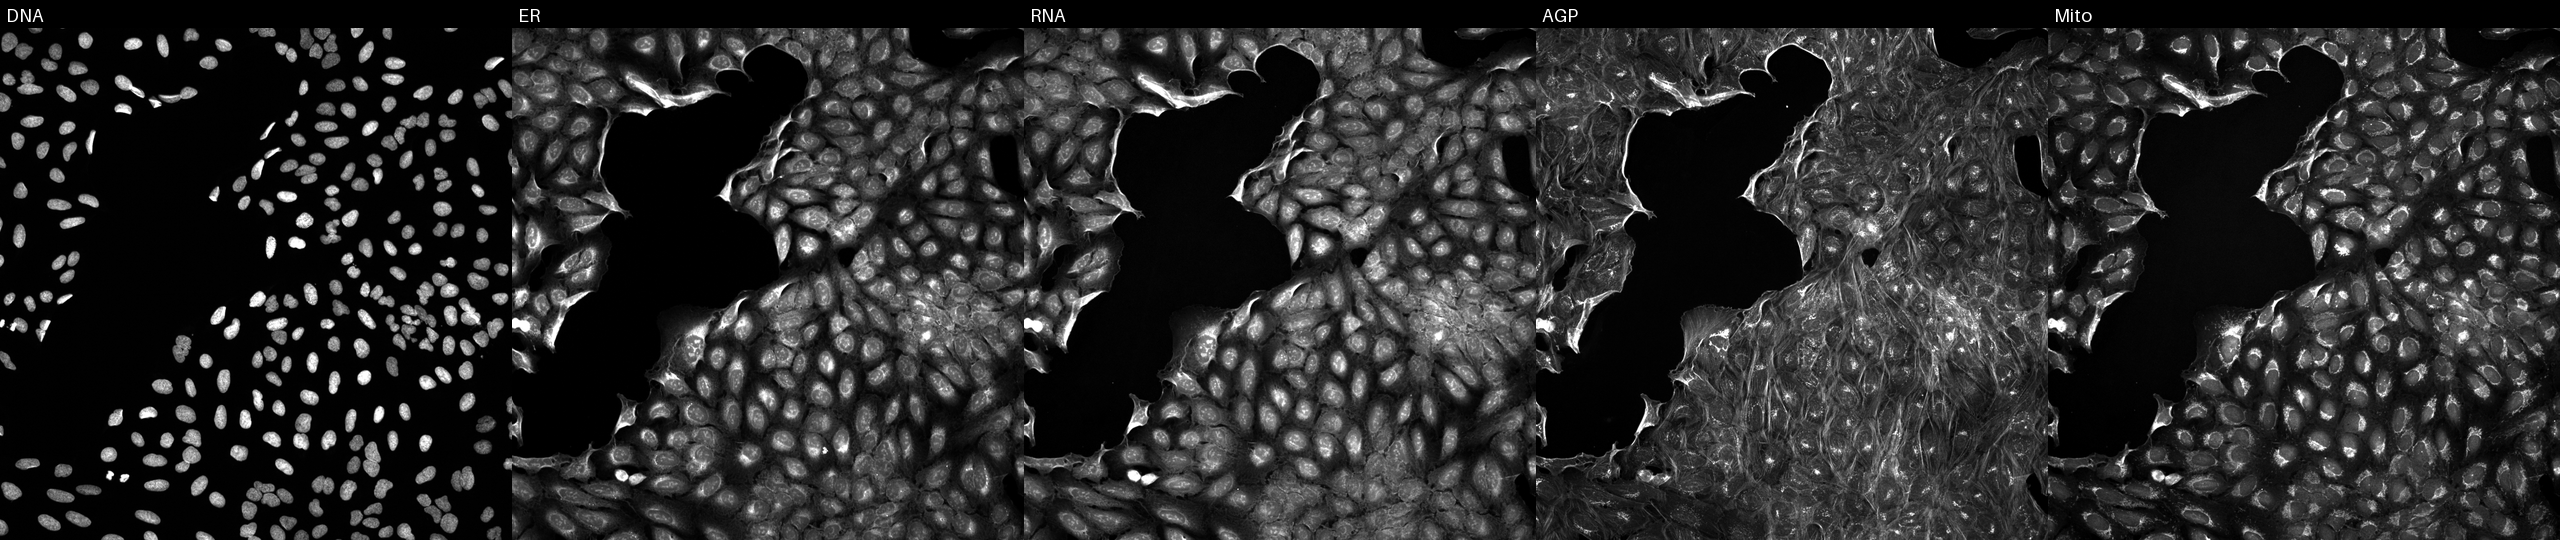
Five-channel Cell Painting image of U2OS cells exposed to a small-molecule compound (InChIKey NDNKNUMSTIMSHQ-UHFFFAOYSA-N). The five panels, left to right, show DNA, ER, RNA, AGP, and Mito. Source 5, plate ACPJUM012, well K09.